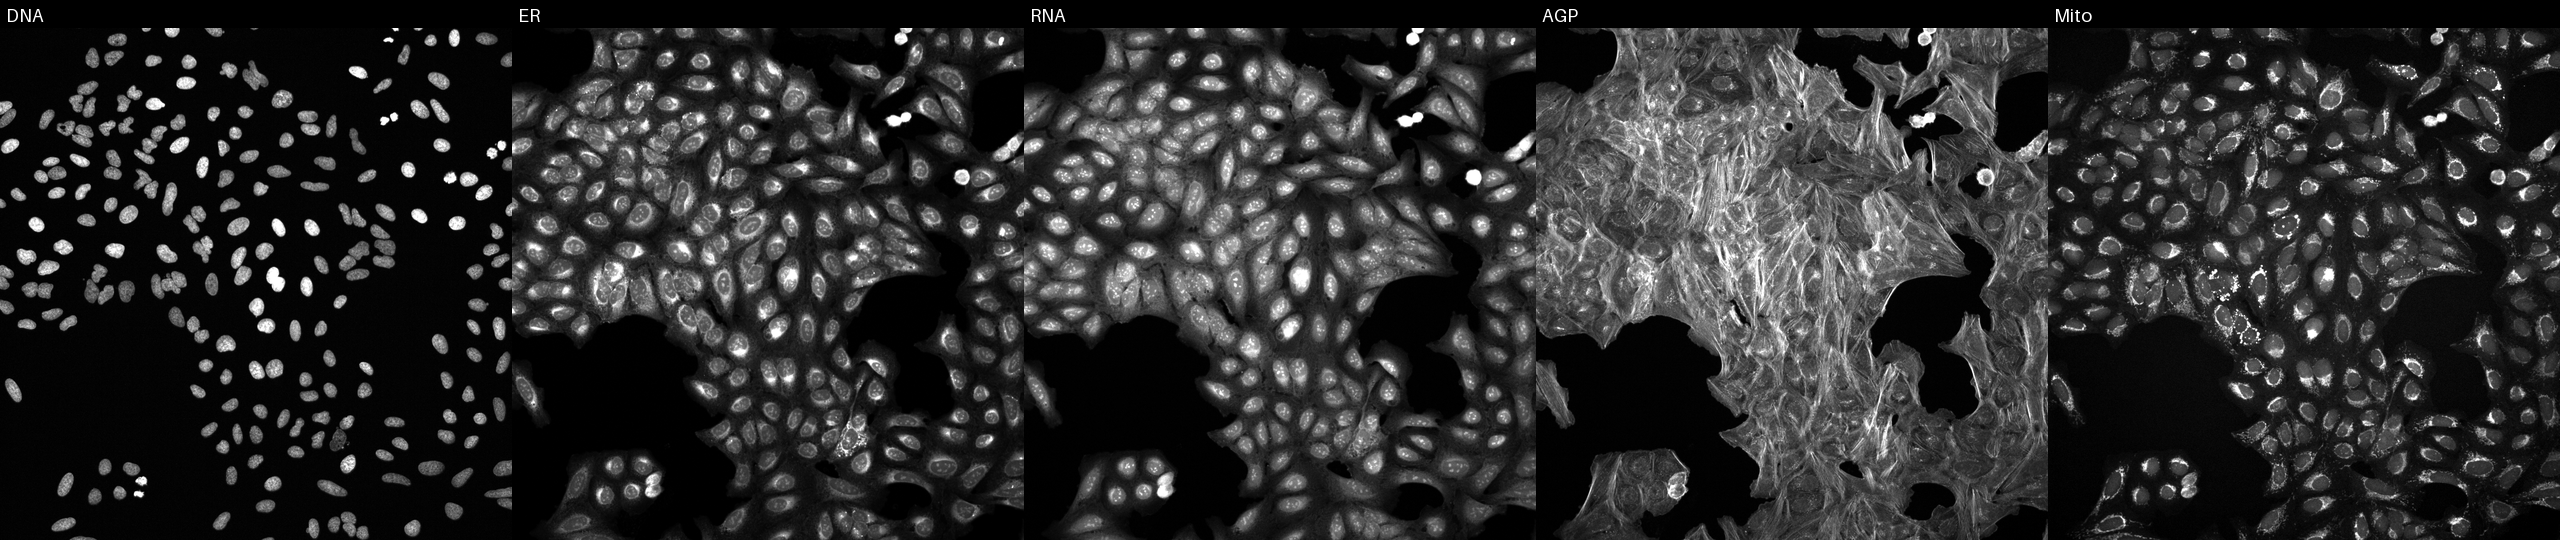
This image strip shows the five Cell Painting channels for a single field of U2OS cells treated with DMSO vehicle only (negative control). Panels show, left to right, DNA (nuclei); ER (endoplasmic reticulum); RNA (nucleoli and cytoplasmic RNA); AGP (actin cytoskeleton, Golgi, and plasma membrane); Mito (mitochondria). Source 6, plate 110000293081, well H17.